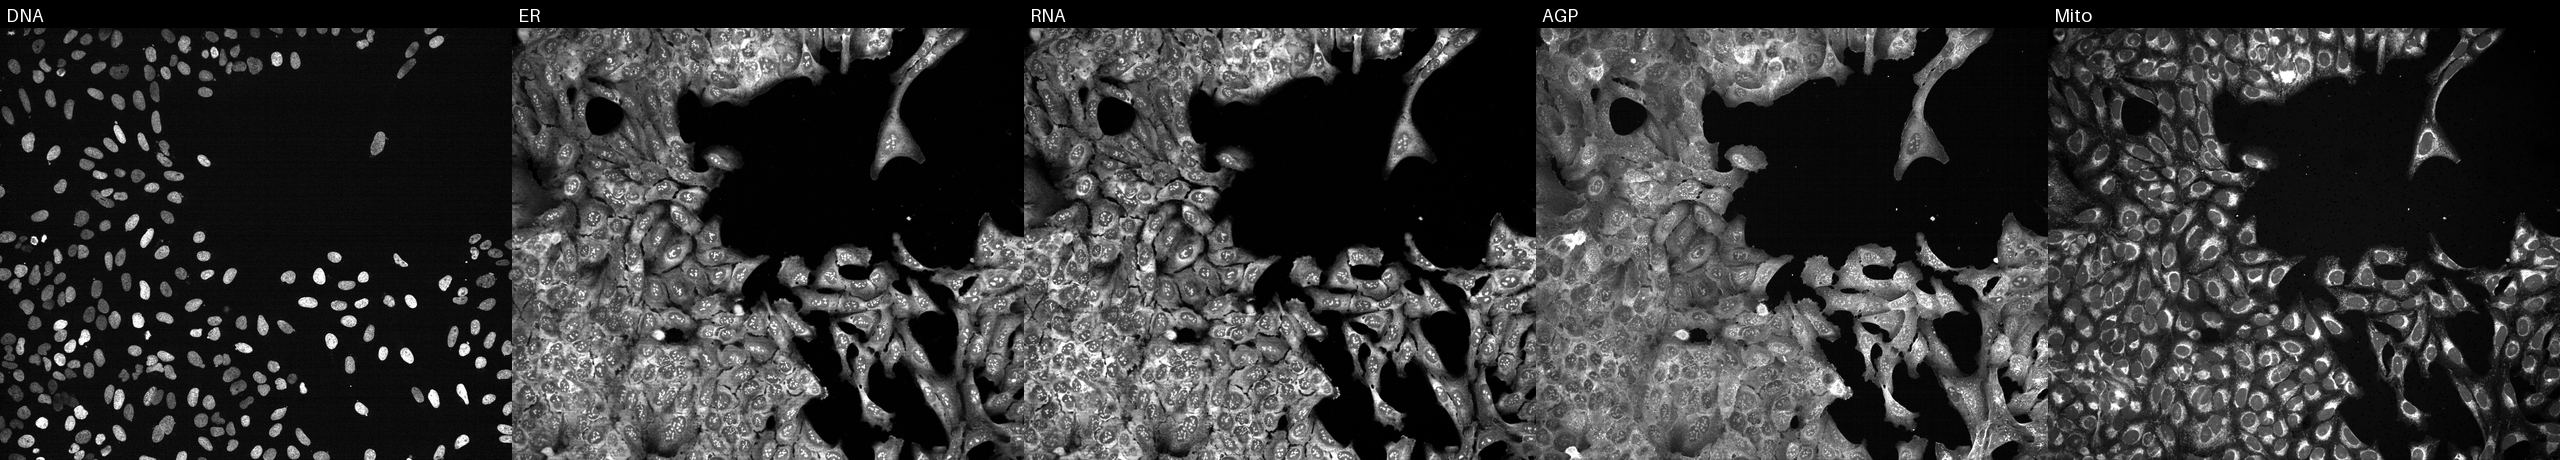
U2OS cells, Cell Painting assay, CRISPR-edited to disrupt MSH4. Panels show, left to right, DNA (nuclei); ER (endoplasmic reticulum); RNA (nucleoli and cytoplasmic RNA); AGP (actin cytoskeleton, Golgi, and plasma membrane); Mito (mitochondria). Each panel is percentile-stretched 16-bit fluorescence.